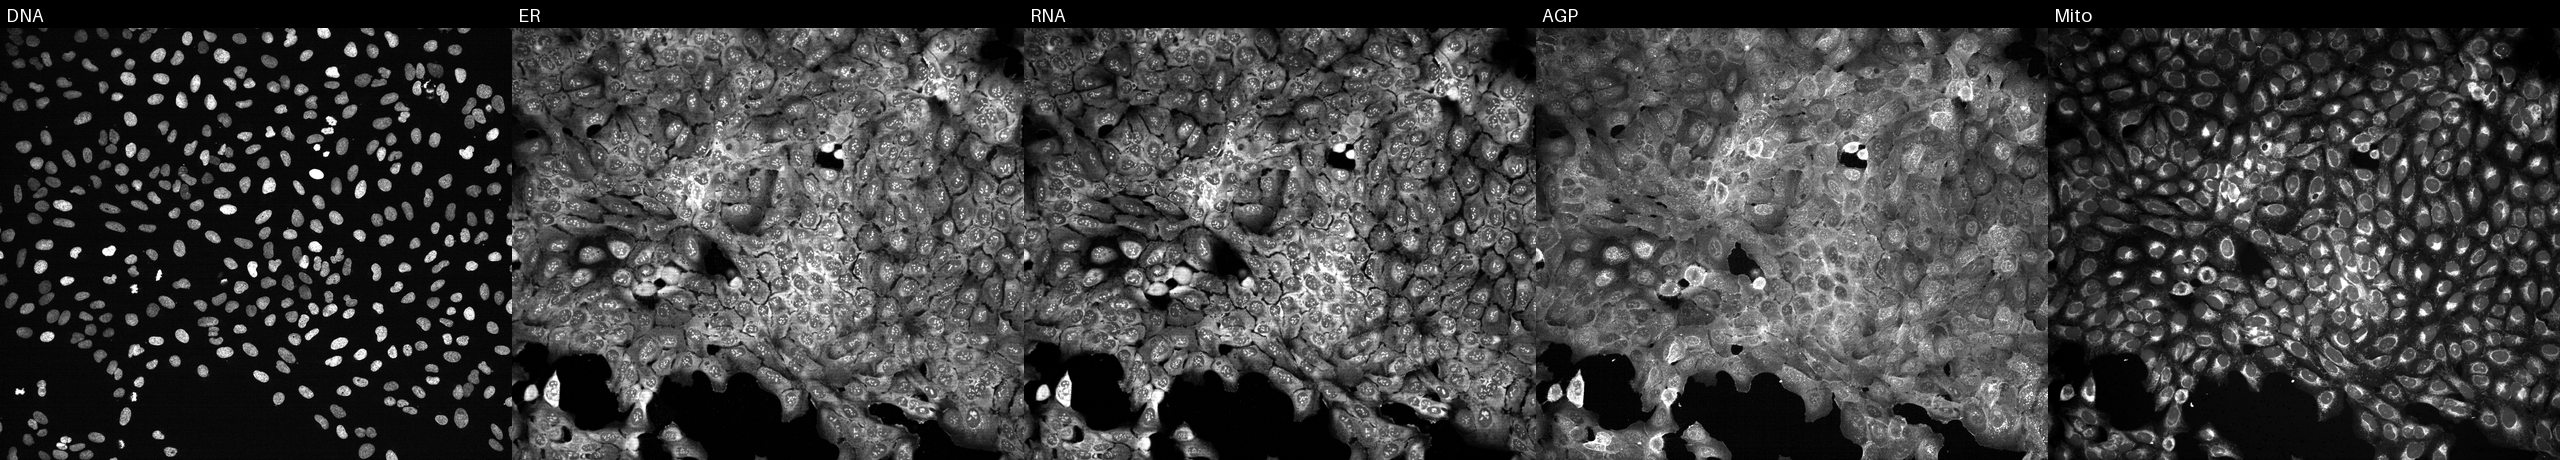
High-content fluorescence microscopy (Cell Painting). Cell line: U2OS. Perturbation: following CRISPR knockout of HBS1L. Panels show, left to right, DNA, ER, RNA, AGP, and Mito.